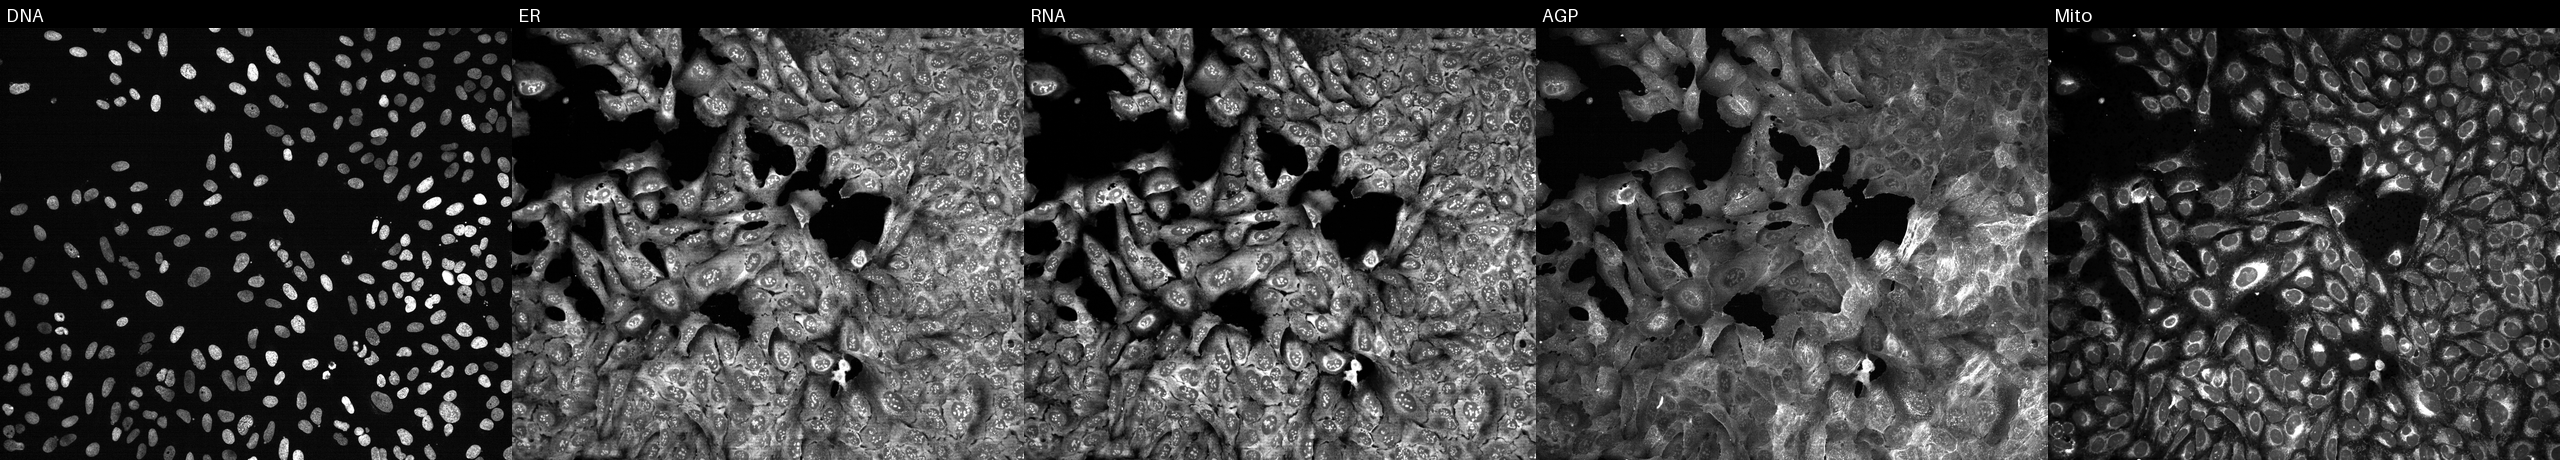
Panels show, left to right, DNA (nuclei); ER (endoplasmic reticulum); RNA (nucleoli and cytoplasmic RNA); AGP (actin cytoskeleton, Golgi, and plasma membrane); Mito (mitochondria). U2OS osteosarcoma cells with AMY2B knocked out by CRISPR (JUMP id JCP2022_800446). Cell Painting assay, JUMP-CP dataset.